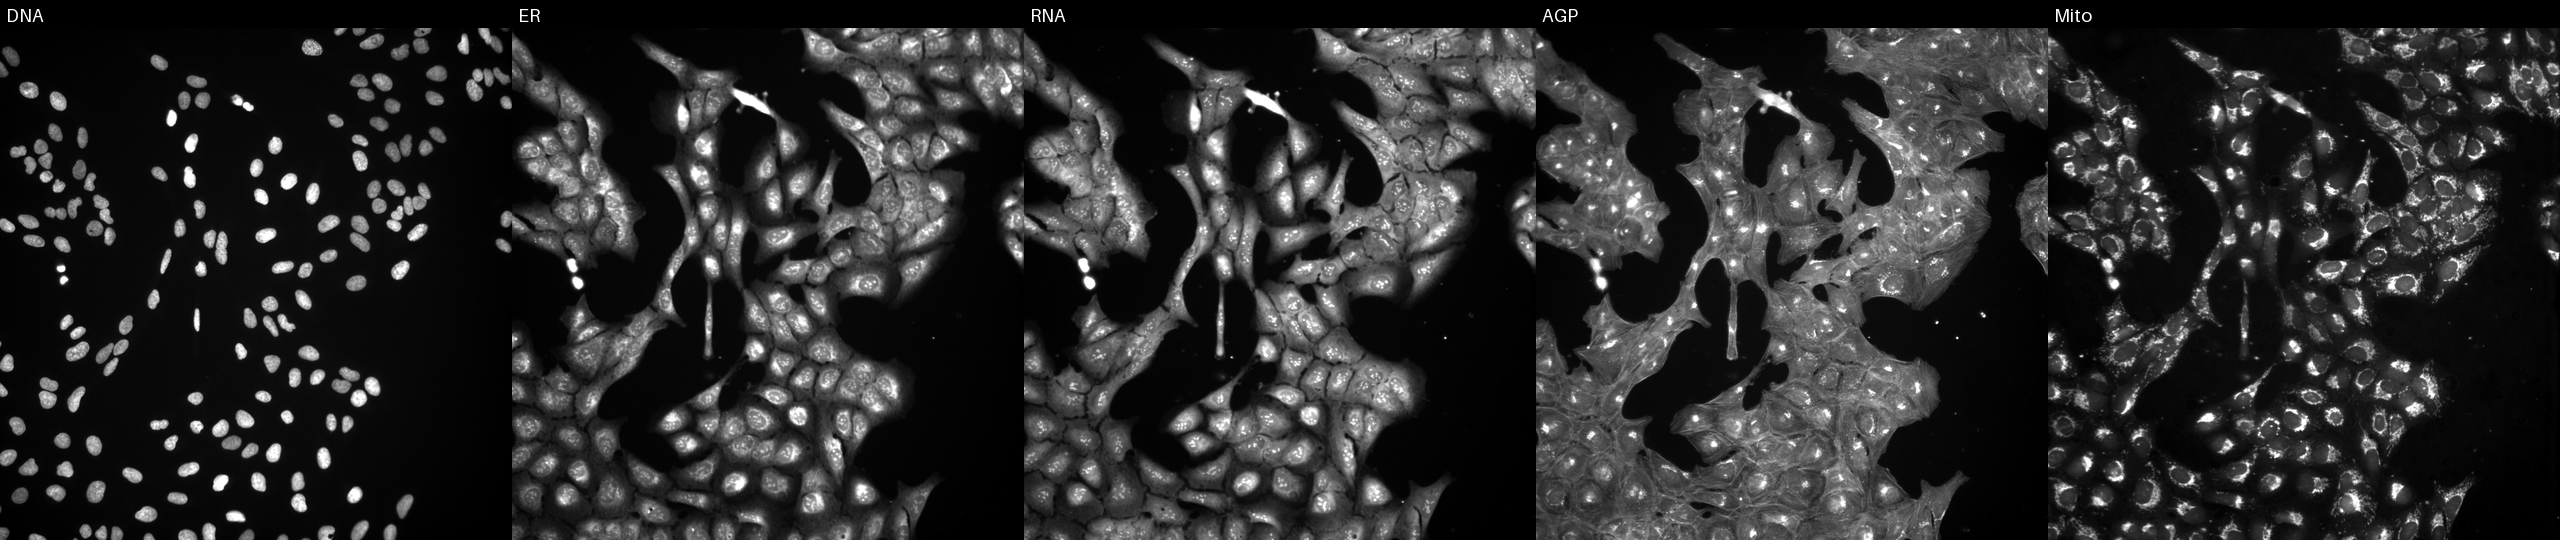
This image strip shows the five Cell Painting channels for a single field of U2OS cells exposed to DMSO alone as a negative control. From left to right: DNA, ER, RNA, AGP, and Mito.